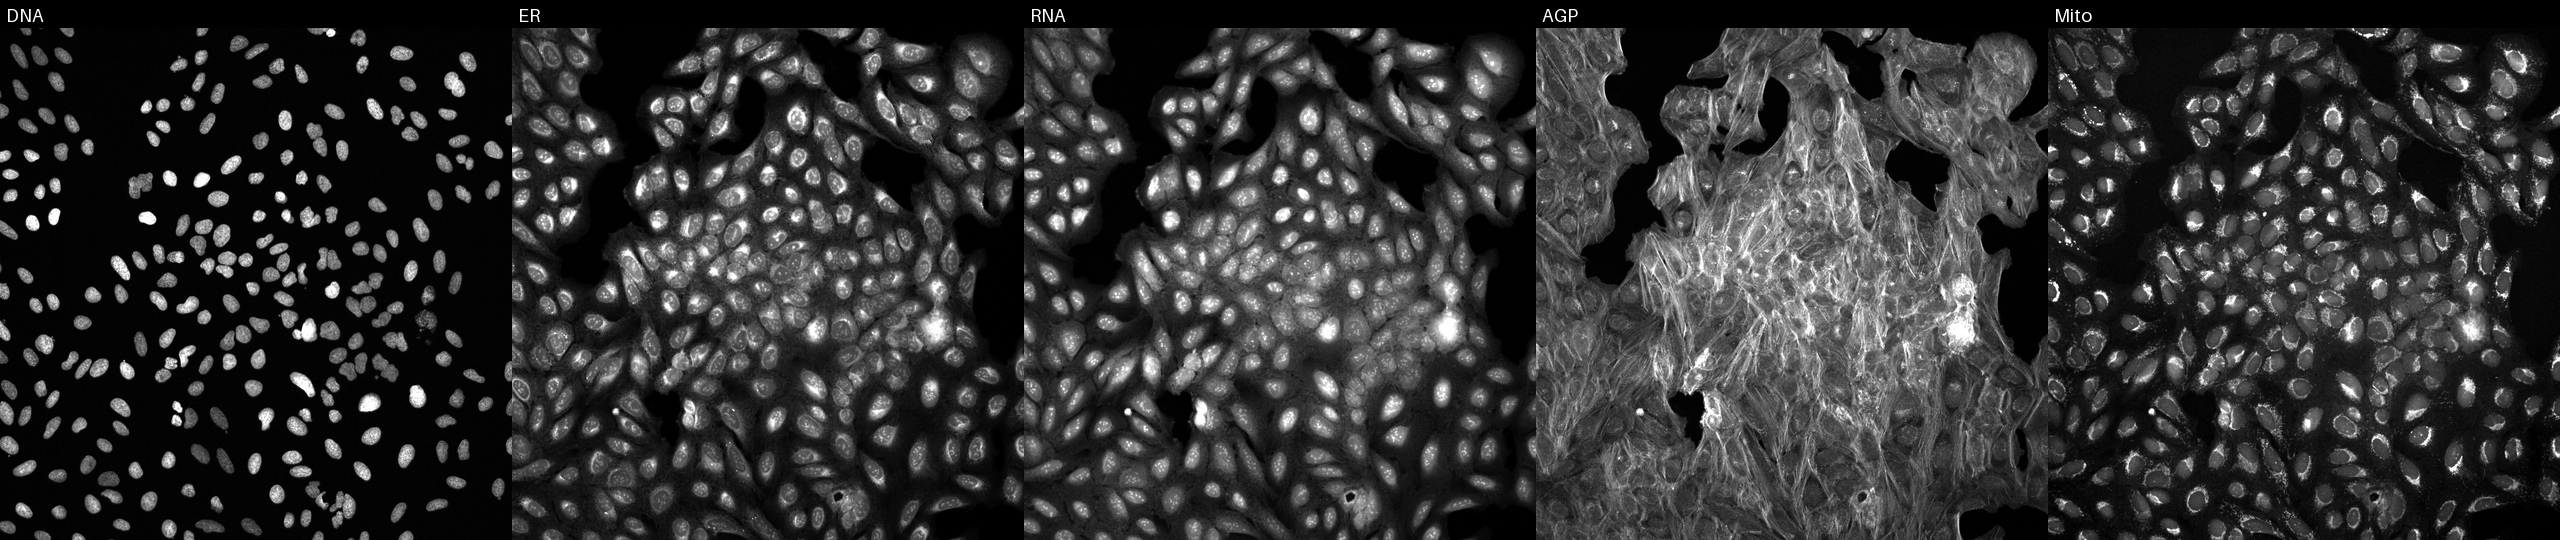
Five-channel Cell Painting image of U2OS cells exposed to a small-molecule compound (InChIKey STEBAFOURUOZJN-UHFFFAOYSA-N) [SMILES: COC(=O)c1ccccc1NC(=O)Cn1c(=O)c2cccn2c2ccc(F)cc21]. Panels show, left to right, DNA (nuclei); ER (endoplasmic reticulum); RNA (nucleoli and cytoplasmic RNA); AGP (actin cytoskeleton, Golgi, and plasma membrane); Mito (mitochondria).